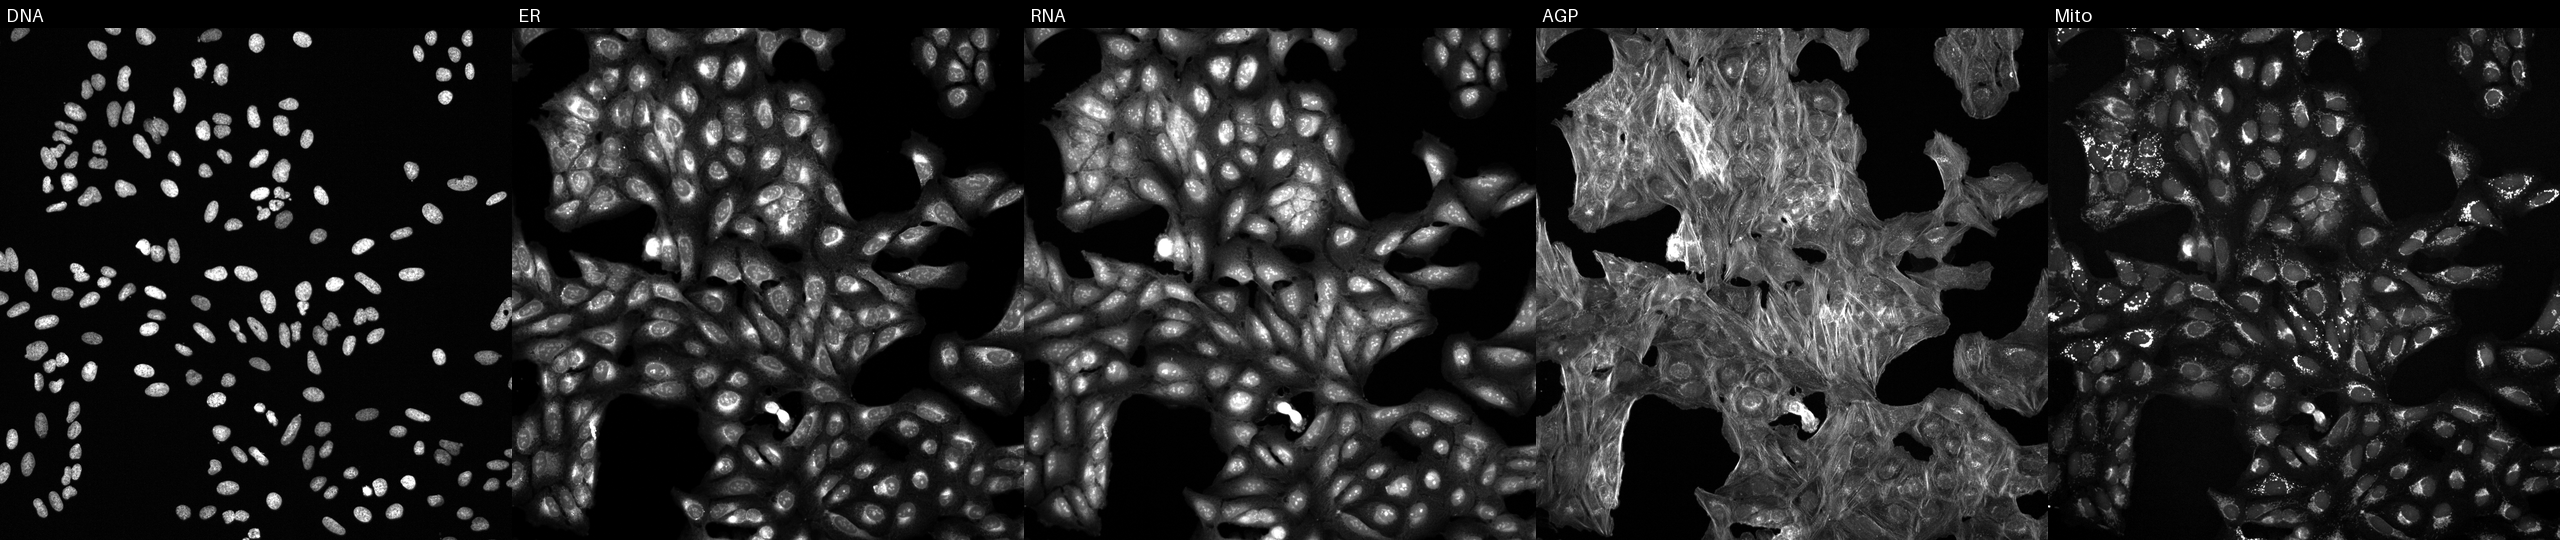
This image strip shows the five Cell Painting channels for a single field of U2OS cells perturbed with a small-molecule compound [SMILES: COc1ccc(-c2nc(C[S+]([O-])Cc3ccccc3C)cs2)c(OC)c1] (JUMP id JCP2022_012153). Channels (left→right): Hoechst 33342, concanavalin A, SYTO 14, phalloidin and WGA, MitoTracker. Source 6, plate 110000293082, well A20.